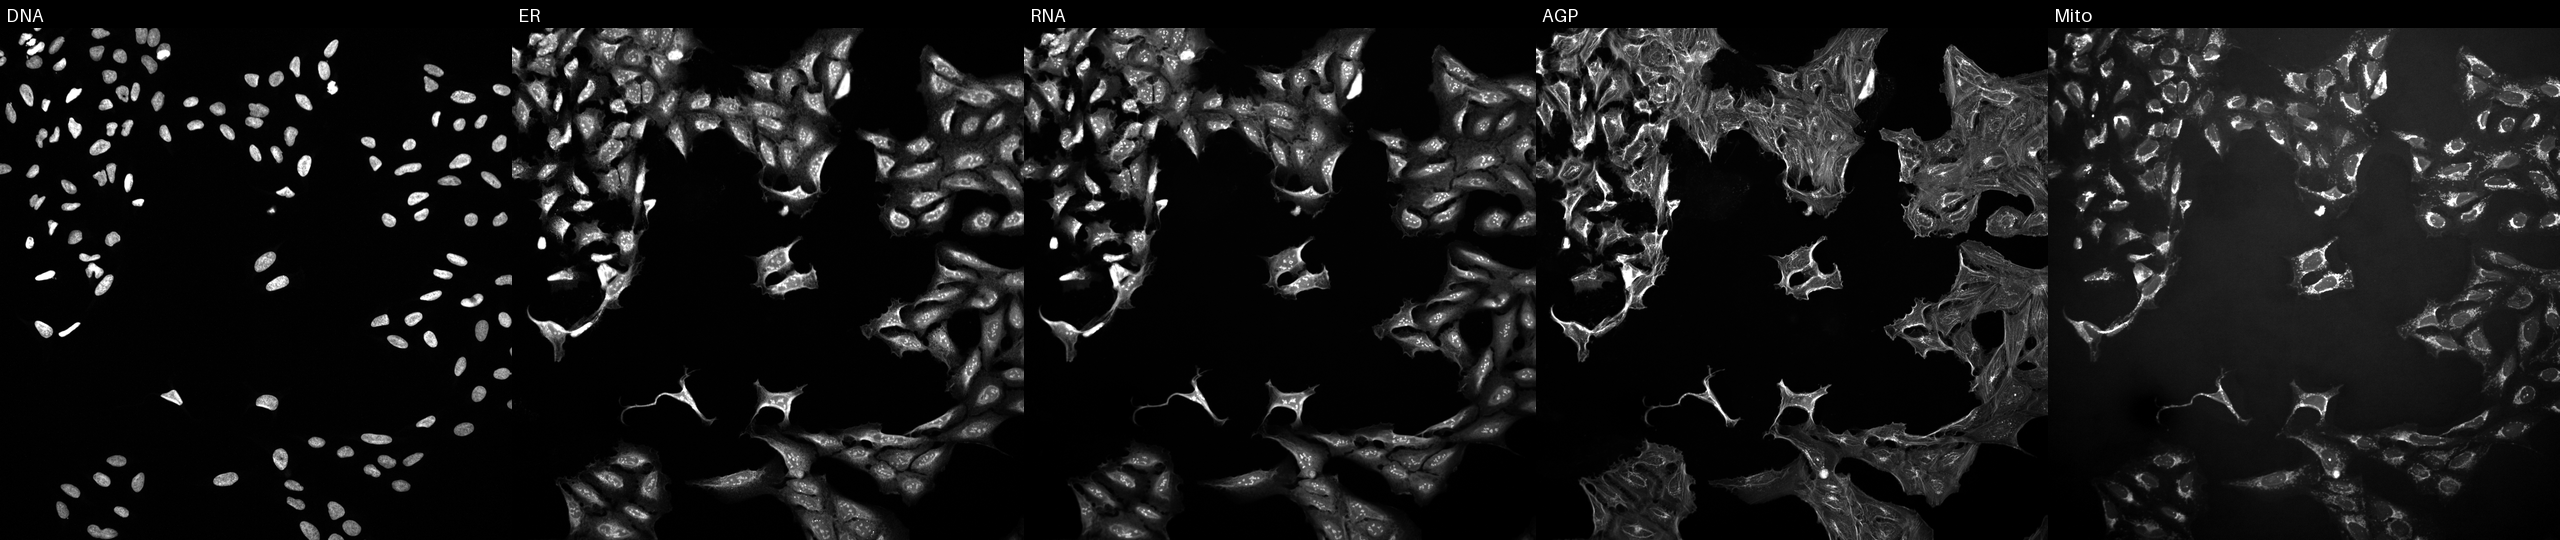
Five-channel Cell Painting image of U2OS cells perturbed with a small-molecule compound. Channels (left→right): DNA (nuclei); ER (endoplasmic reticulum); RNA (nucleoli and cytoplasmic RNA); AGP (actin cytoskeleton, Golgi, and plasma membrane); Mito (mitochondria).